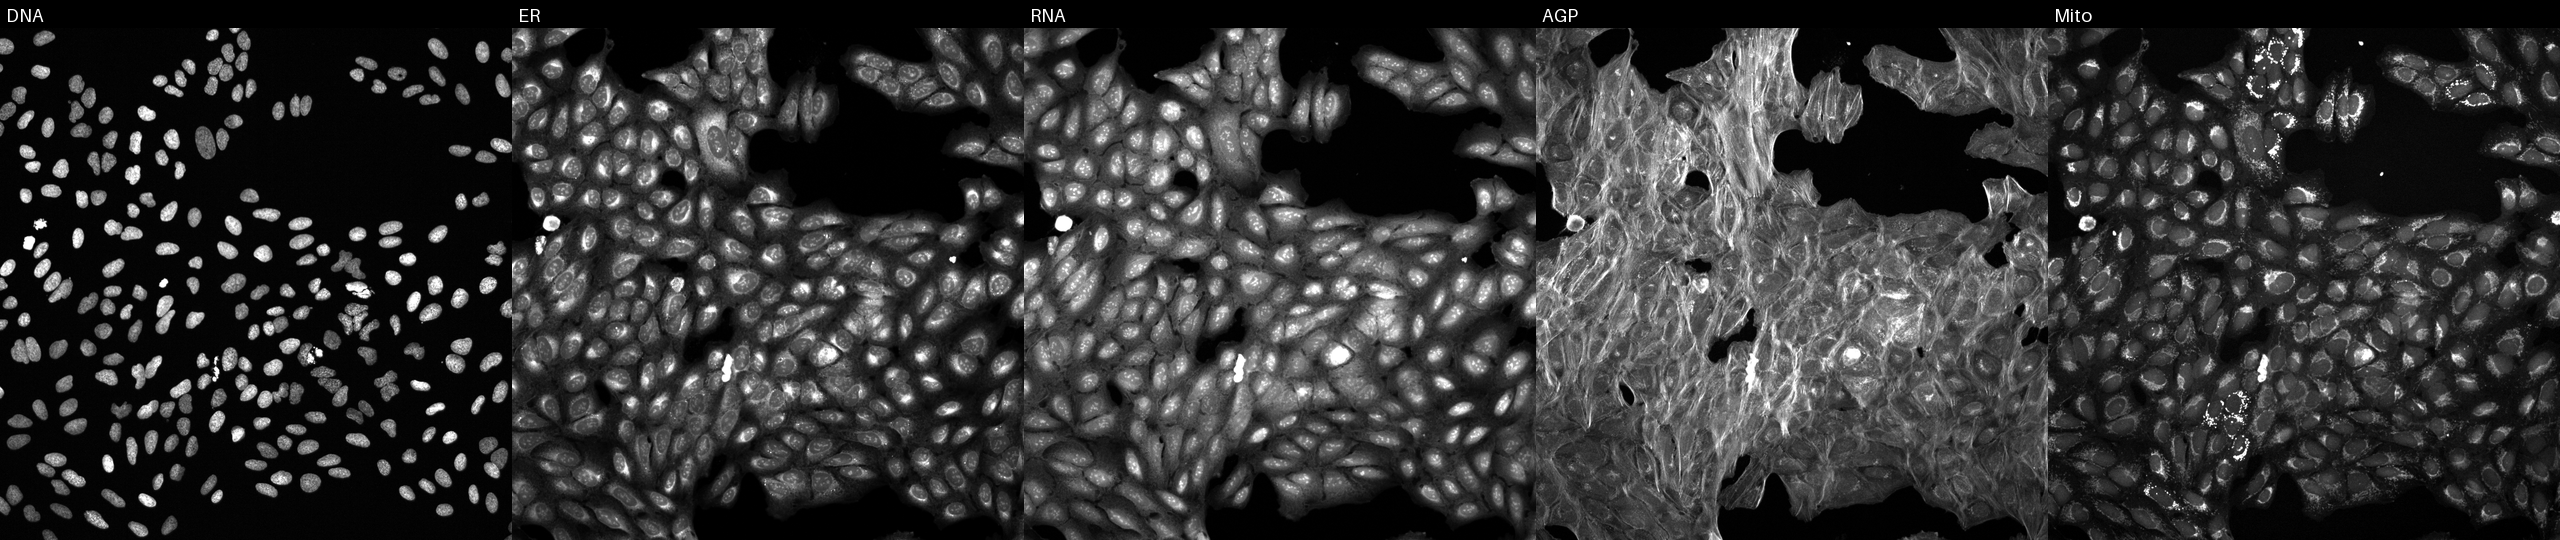
This image strip shows the five Cell Painting channels for a single field of U2OS cells exposed to a small-molecule compound (JUMP id JCP2022_076233). The five panels, left to right, show DNA (nuclei); ER (endoplasmic reticulum); RNA (nucleoli and cytoplasmic RNA); AGP (actin cytoskeleton, Golgi, and plasma membrane); Mito (mitochondria). Source 6, plate 110000293093, well L14.